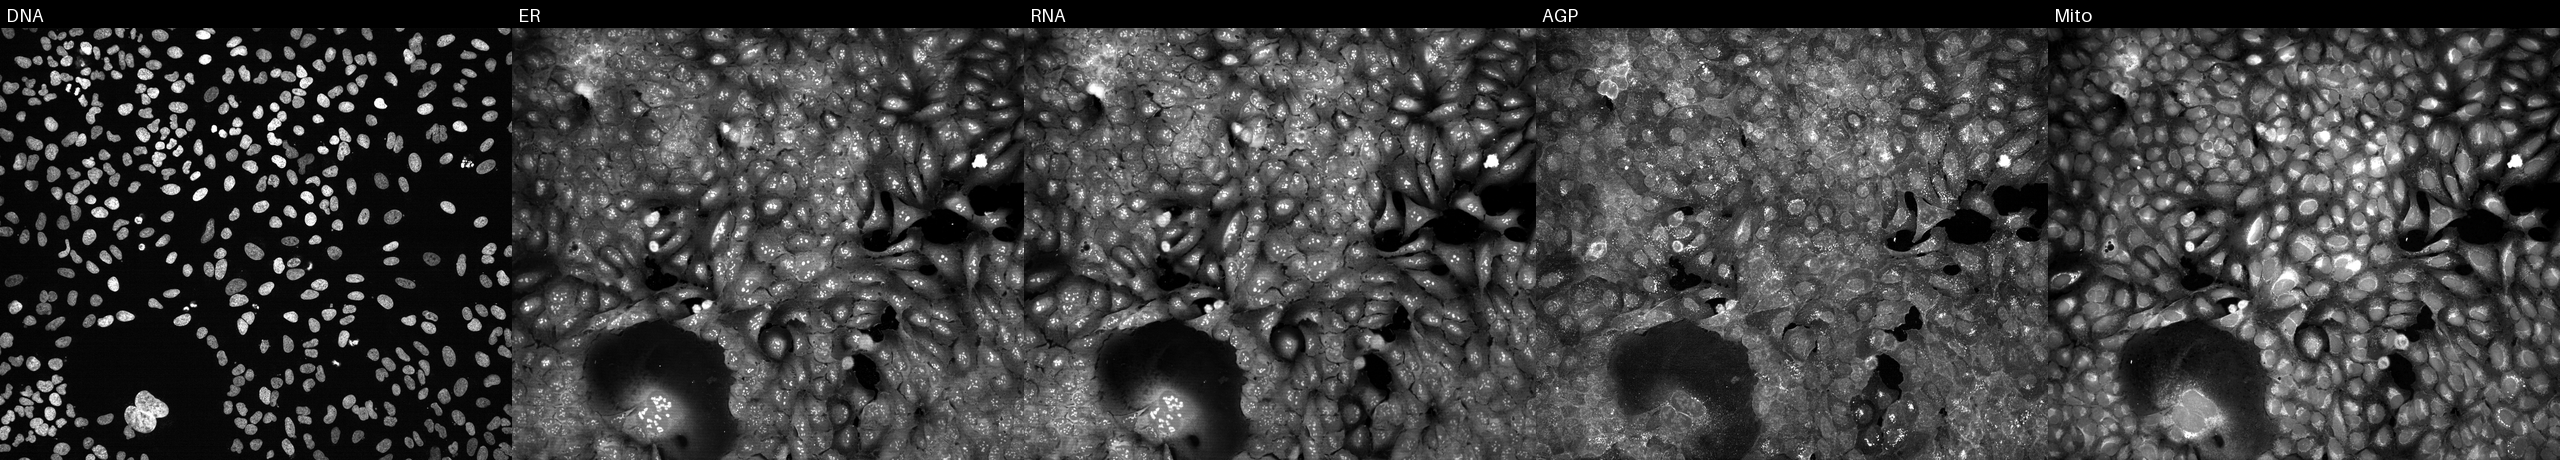
U2OS cells, Cell Painting assay, following CRISPR knockout of ALDH6A1 (JUMP id JCP2022_800395). Channels (left→right): Hoechst 33342, concanavalin A, SYTO 14, phalloidin and WGA, MitoTracker. Each panel is percentile-stretched 16-bit fluorescence. Source 13, plate CP-CC9-R1-02, well K08.